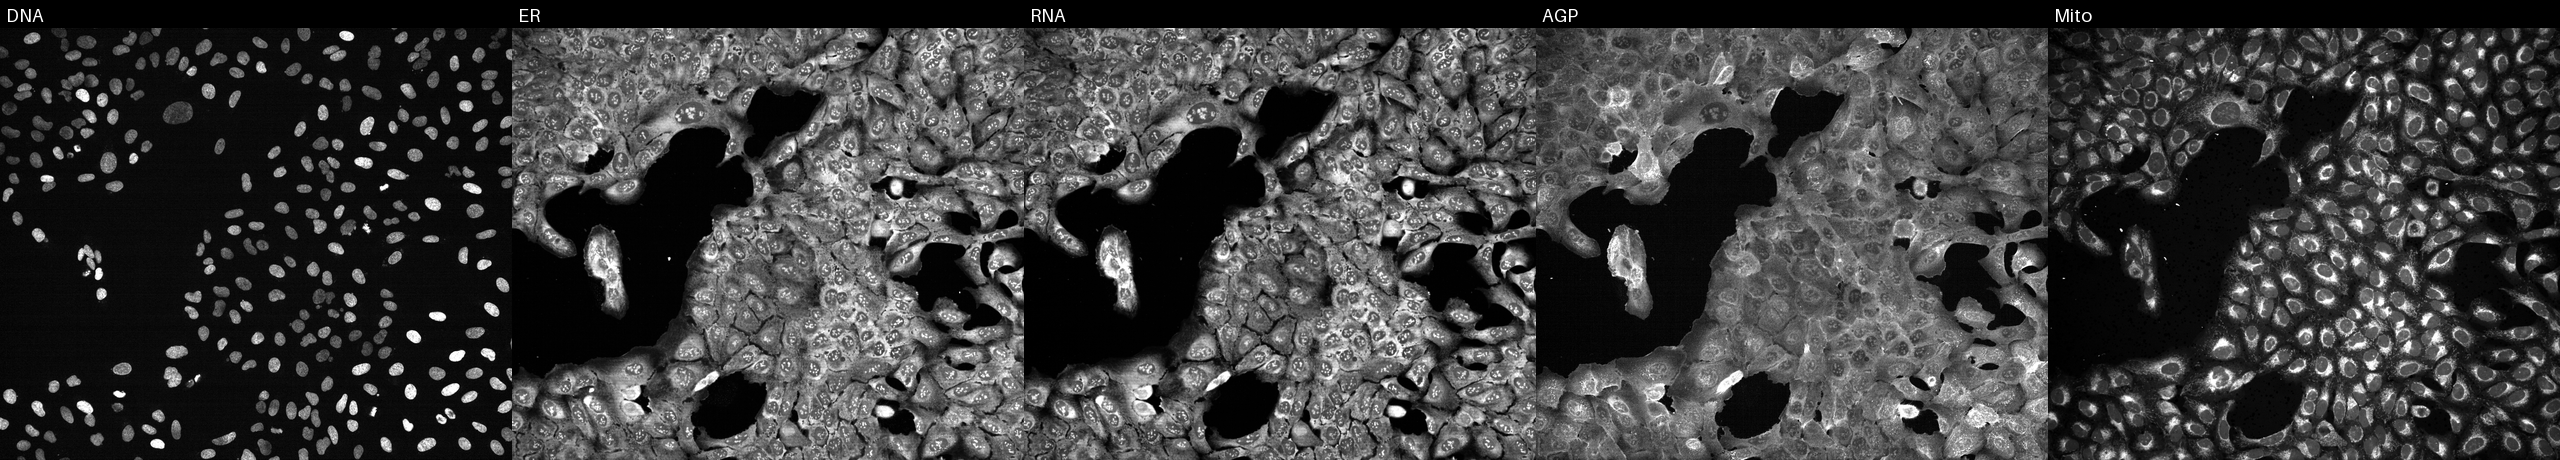
This image strip shows the five Cell Painting channels for a single field of U2OS cells following CRISPR knockout of ABHD4. Channels (left→right): Hoechst 33342, concanavalin A, SYTO 14, phalloidin and WGA, MitoTracker. Source 13, plate CP-CC9-R2-01, well C08.